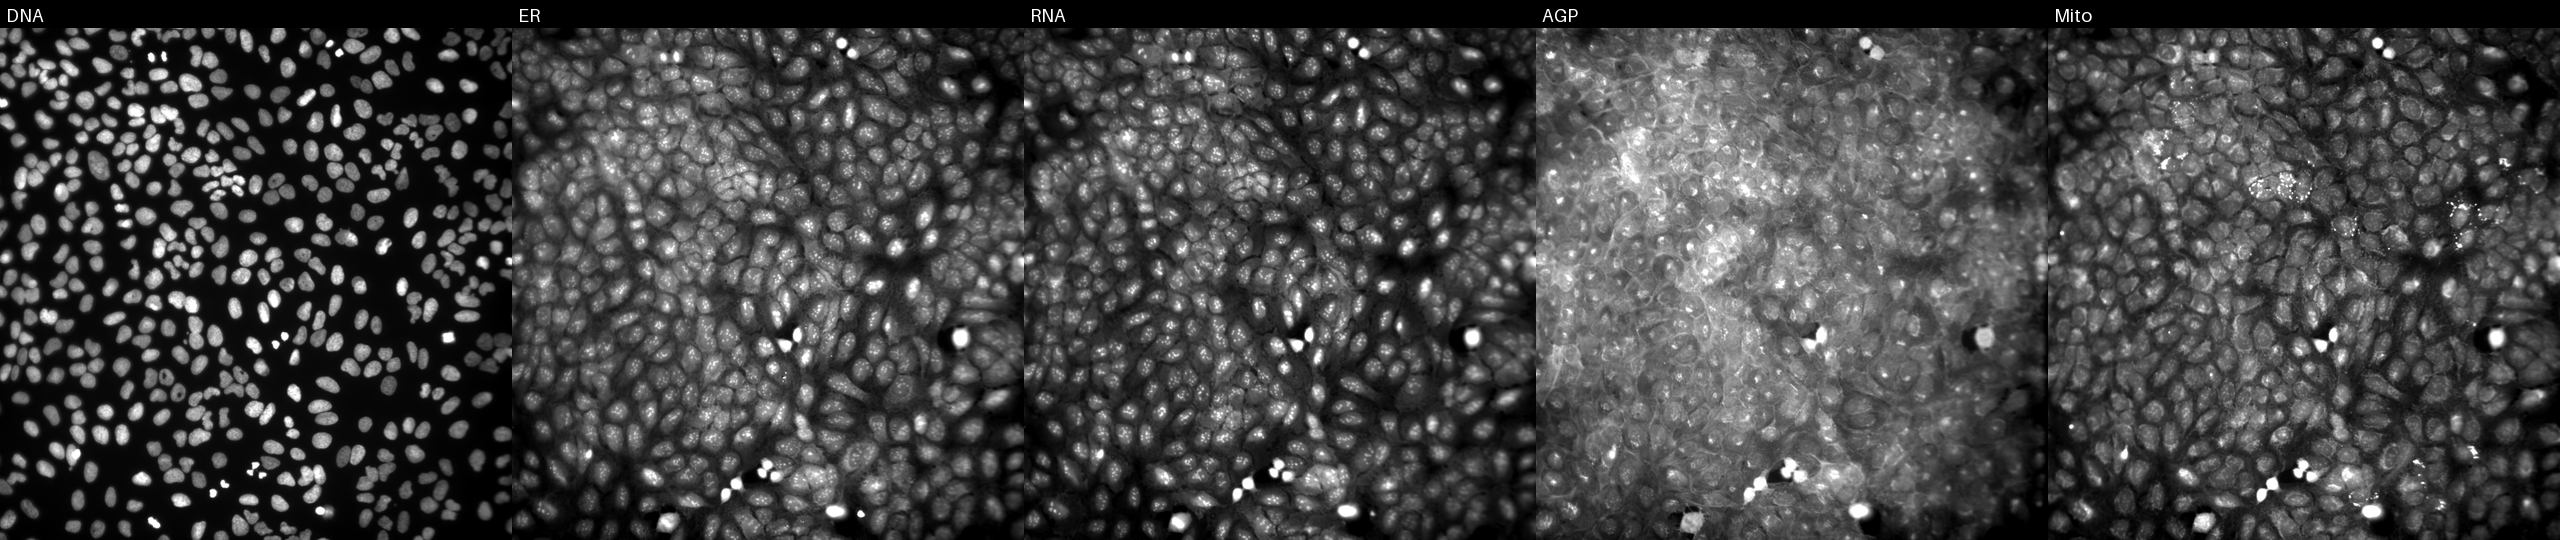
JUMP Cell Painting — COMPOUND plate. U2OS cells exposed to a small-molecule compound (InChIKey HDGCESYEYGPCJG-UHFFFAOYSA-N) (JUMP id JCP2022_029467). Panels show, left to right, DNA, ER, RNA, AGP, and Mito.